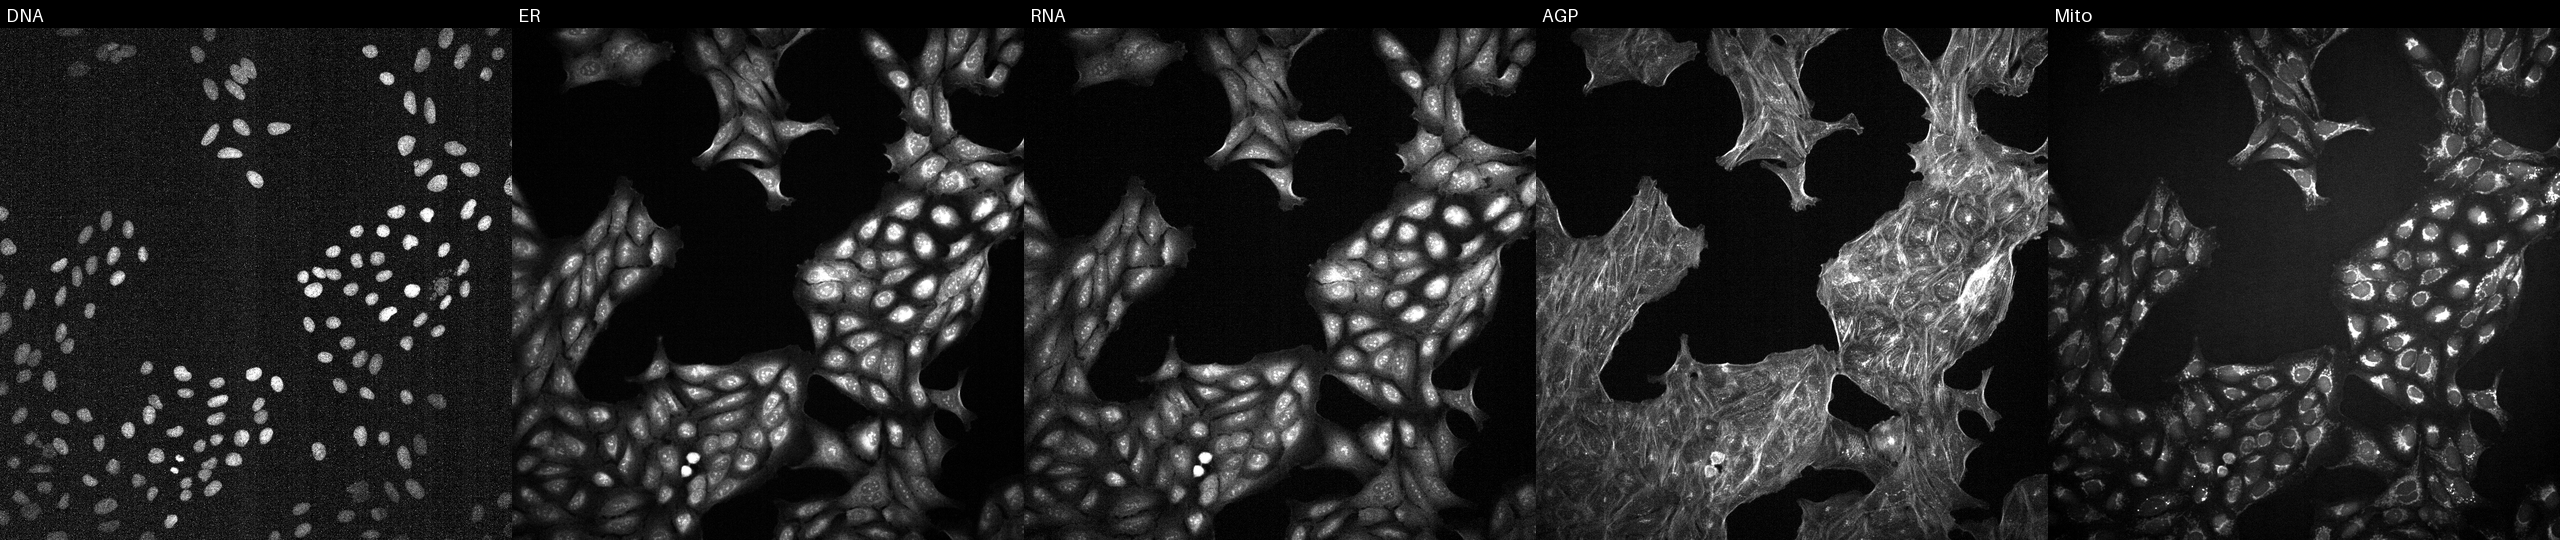
JUMP Cell Painting — TARGET2 plate. U2OS cells with an unidentified perturbation (not annotated in JUMP metadata). From left to right: DNA, ER, RNA, AGP, and Mito.